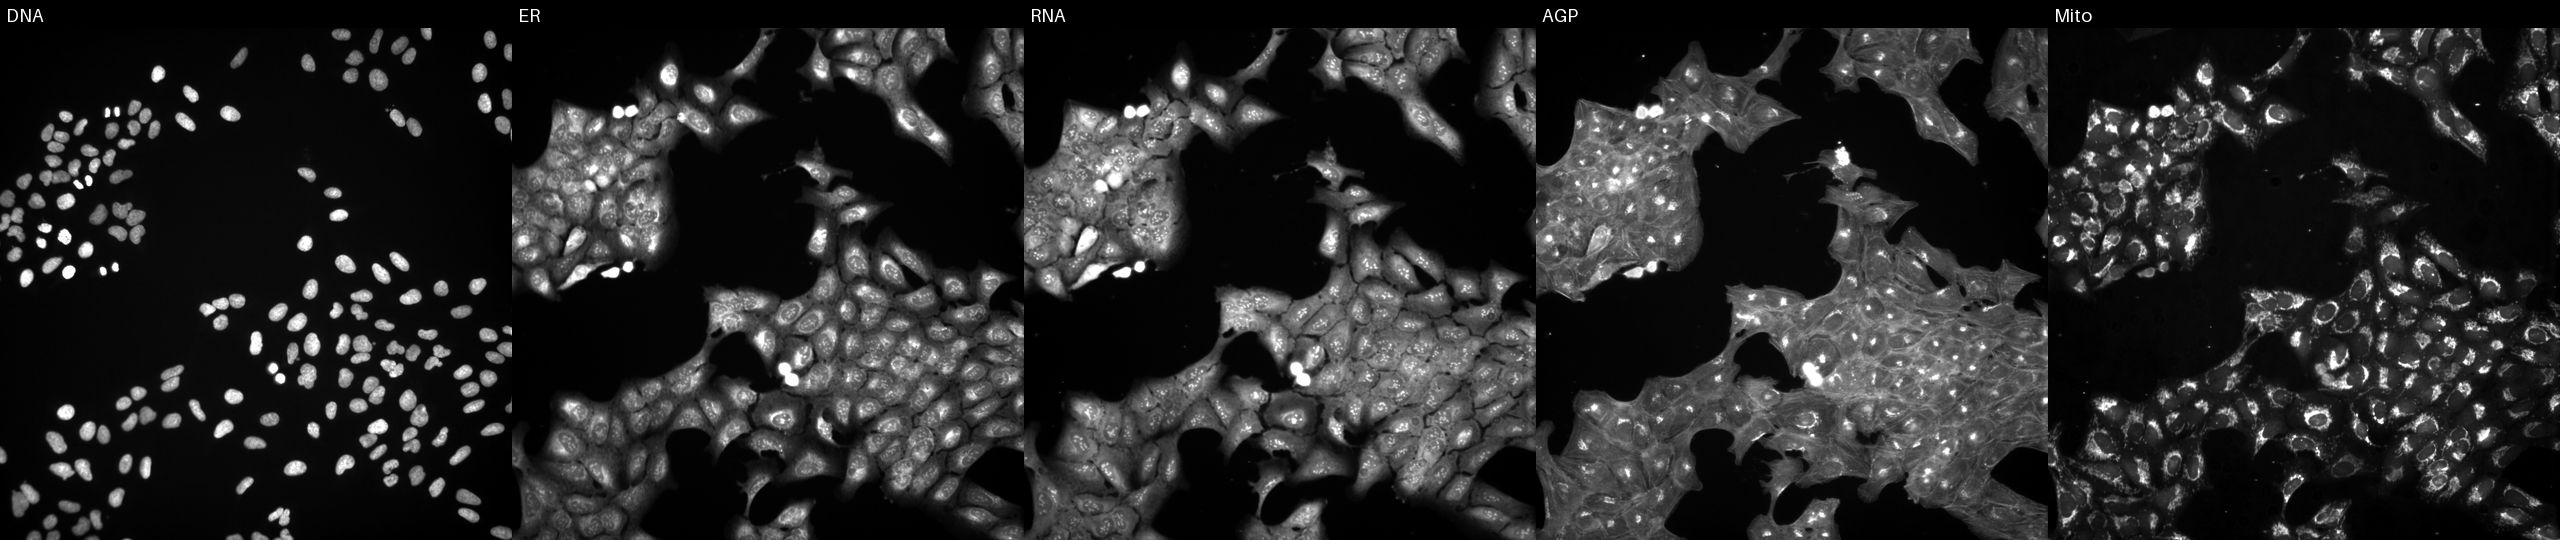
U2OS cells, Cell Painting assay, exposed to DMSO alone as a negative control. Panels show, left to right, DNA, ER, RNA, AGP, and Mito. Each panel is percentile-stretched 16-bit fluorescence.